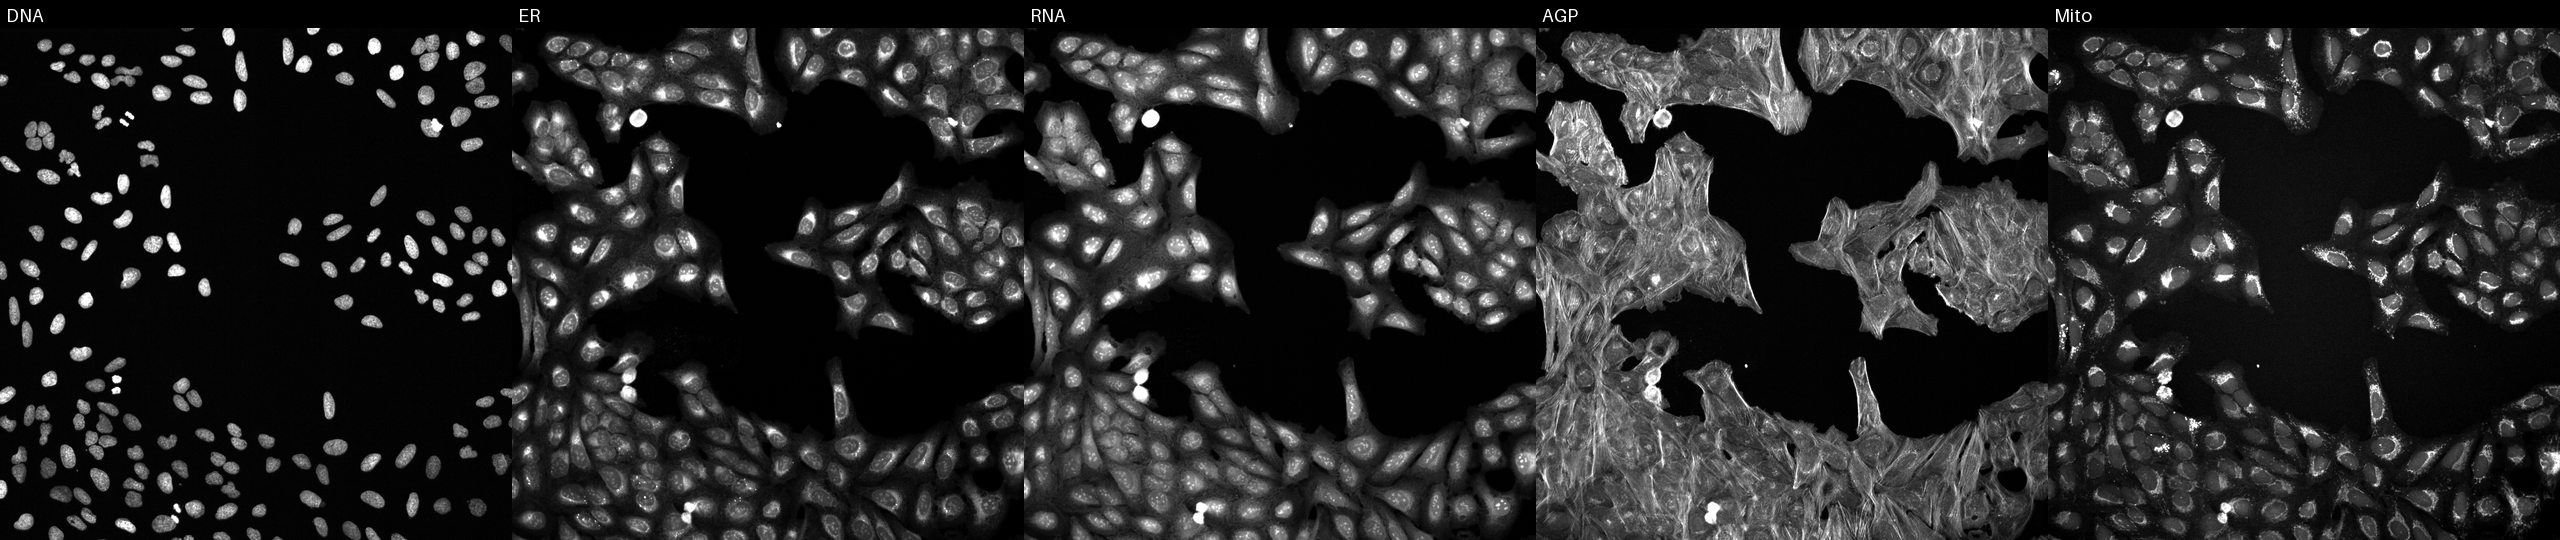
JUMP Cell Painting — TARGET2 plate. U2OS cells treated with a small-molecule compound (InChIKey ZRALSGWEFCBTJO-UHFFFAOYSA-N) (JUMP id JCP2022_115134). The five panels, left to right, show Hoechst 33342, concanavalin A, SYTO 14, phalloidin and WGA, MitoTracker. Source 6, plate 110000293093, well I05.